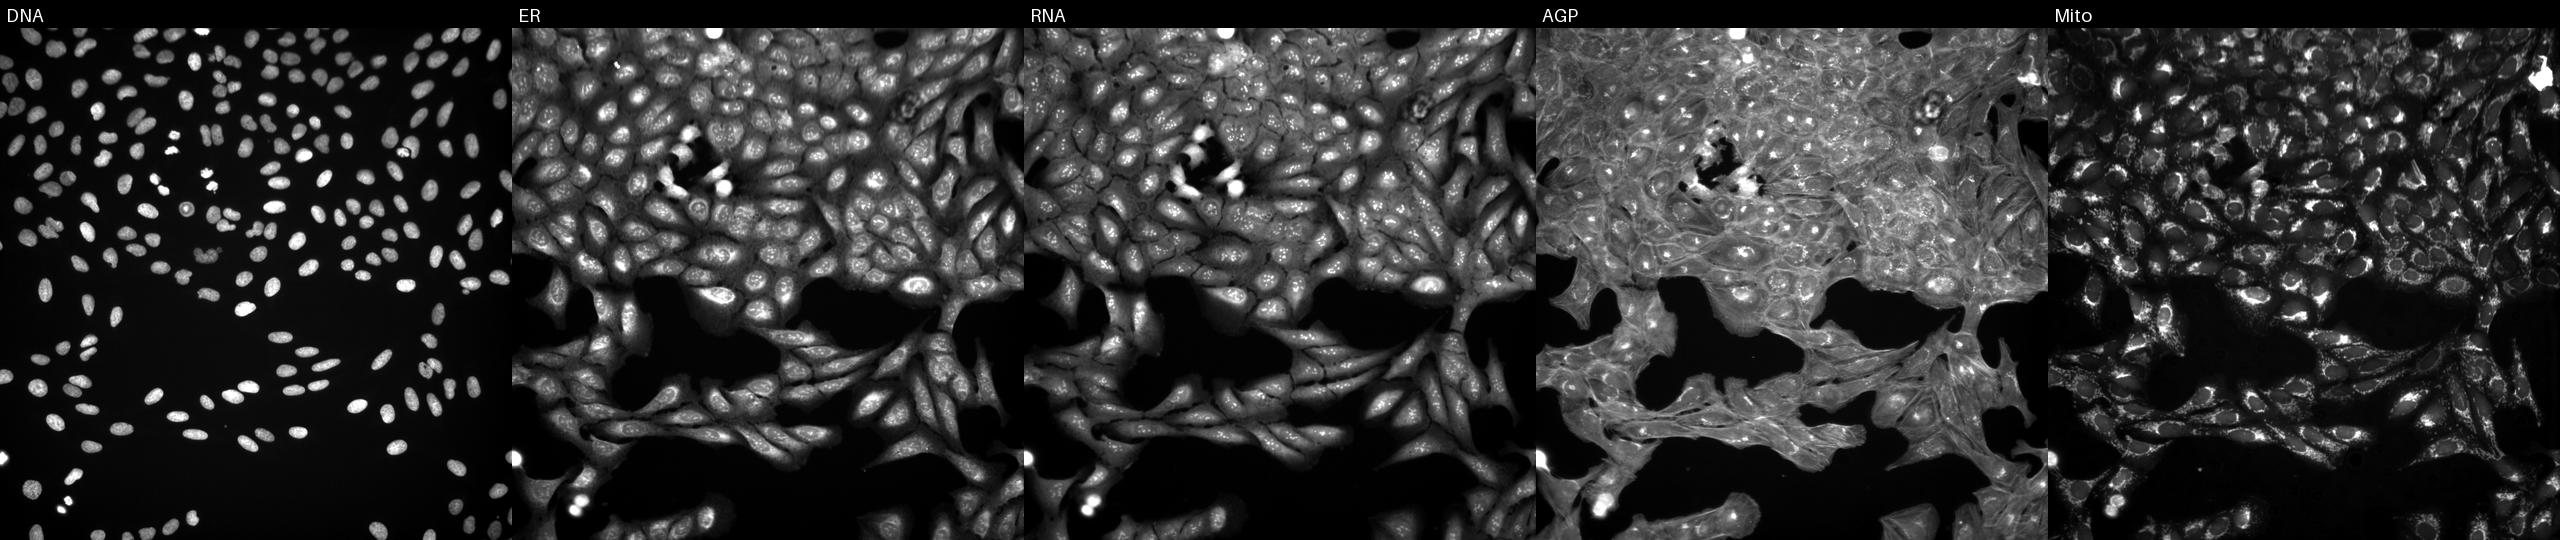
High-content fluorescence microscopy (Cell Painting). Cell line: U2OS. Perturbation: treated with a small-molecule compound (InChIKey LPEPZBJOKDYZAD-UHFFFAOYSA-N) (JUMP id JCP2022_050861). The five panels, left to right, show DNA (nuclei); ER (endoplasmic reticulum); RNA (nucleoli and cytoplasmic RNA); AGP (actin cytoskeleton, Golgi, and plasma membrane); Mito (mitochondria).